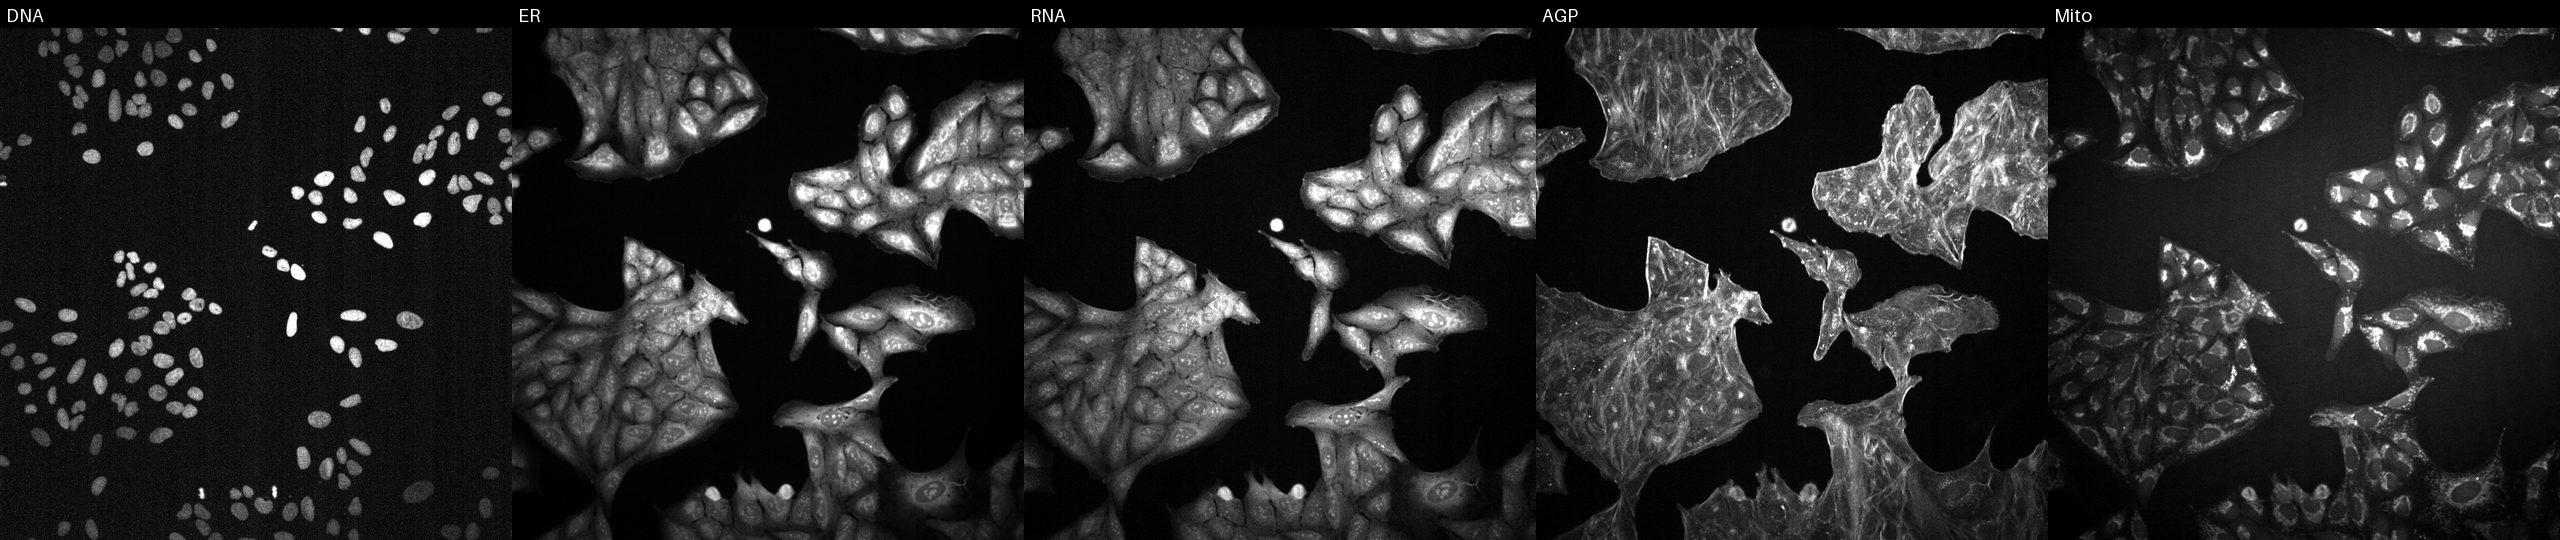
U2OS cells, Cell Painting assay, treated with a small-molecule compound [SMILES: NCC(=O)Nc1ccc(-n2nc(C(F)(F)F)cc2-c2ccc3c(ccc4ccccc43)c2)cc1] (JUMP id JCP2022_110929). From left to right: Hoechst 33342, concanavalin A, SYTO 14, phalloidin and WGA, MitoTracker. Each panel is percentile-stretched 16-bit fluorescence. Source 2, plate 1053599503, well I14.